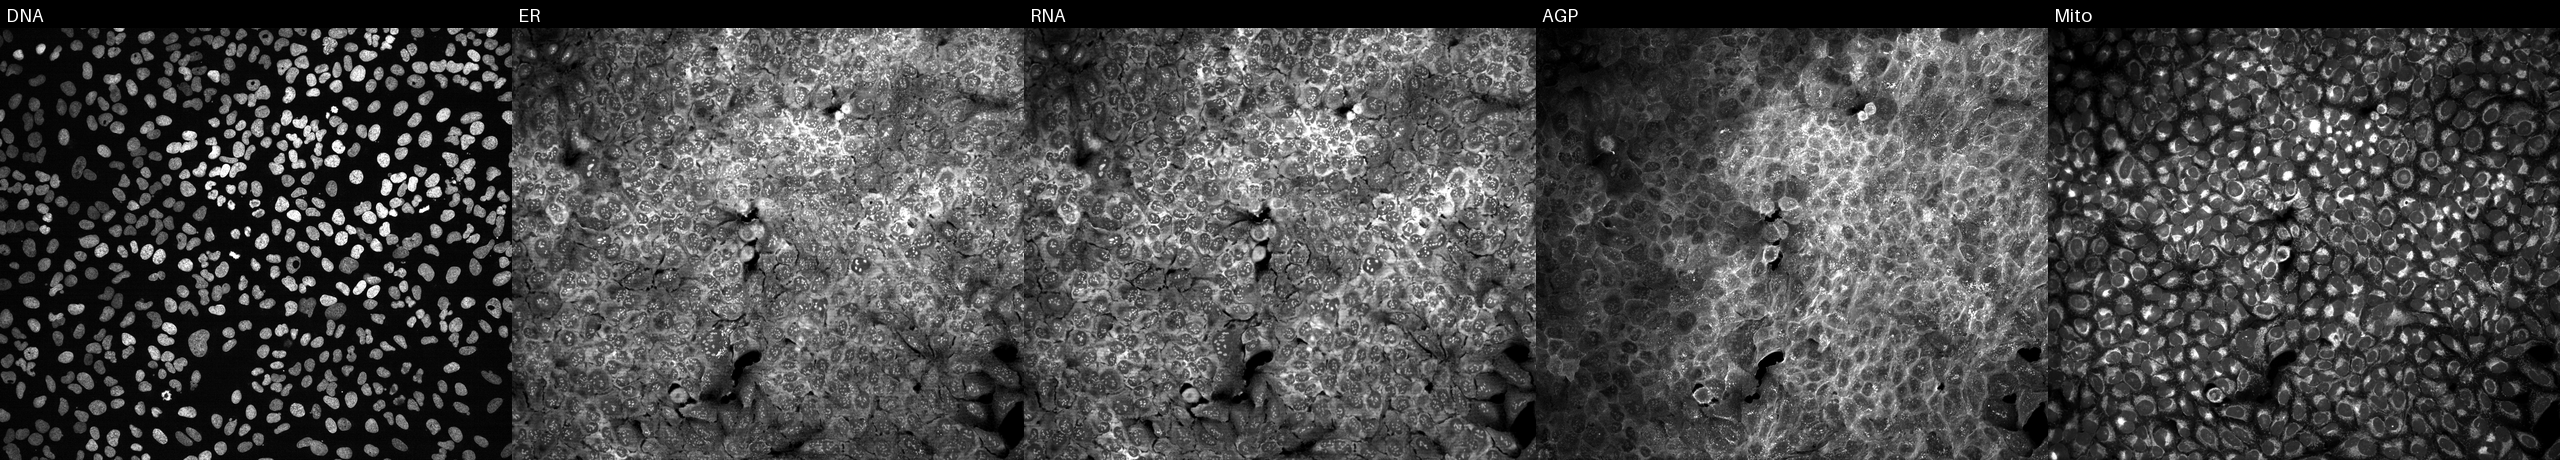
Five-channel Cell Painting image of U2OS cells following CRISPR knockout of PCSK9 (JUMP id JCP2022_804972). Panels show, left to right, Hoechst 33342, concanavalin A, SYTO 14, phalloidin and WGA, MitoTracker. Source 13, plate CP-CC9-R6-19, well M20.